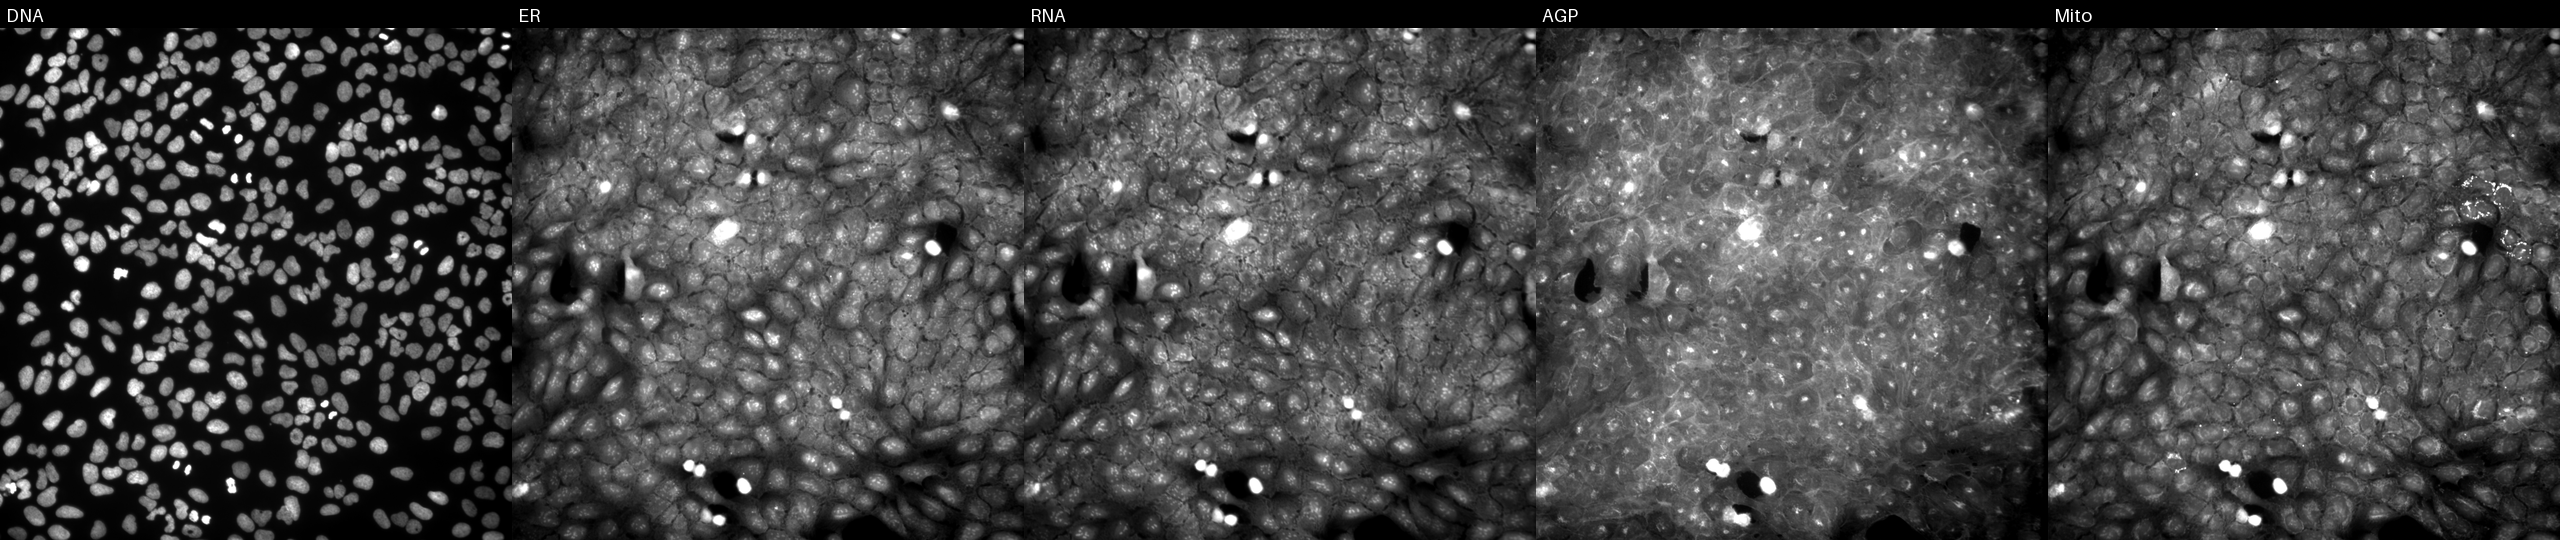
Five-channel Cell Painting image of U2OS cells exposed to a small-molecule compound. The five panels, left to right, show Hoechst 33342, concanavalin A, SYTO 14, phalloidin and WGA, MitoTracker. Source 9, plate GR00003381, well G39.